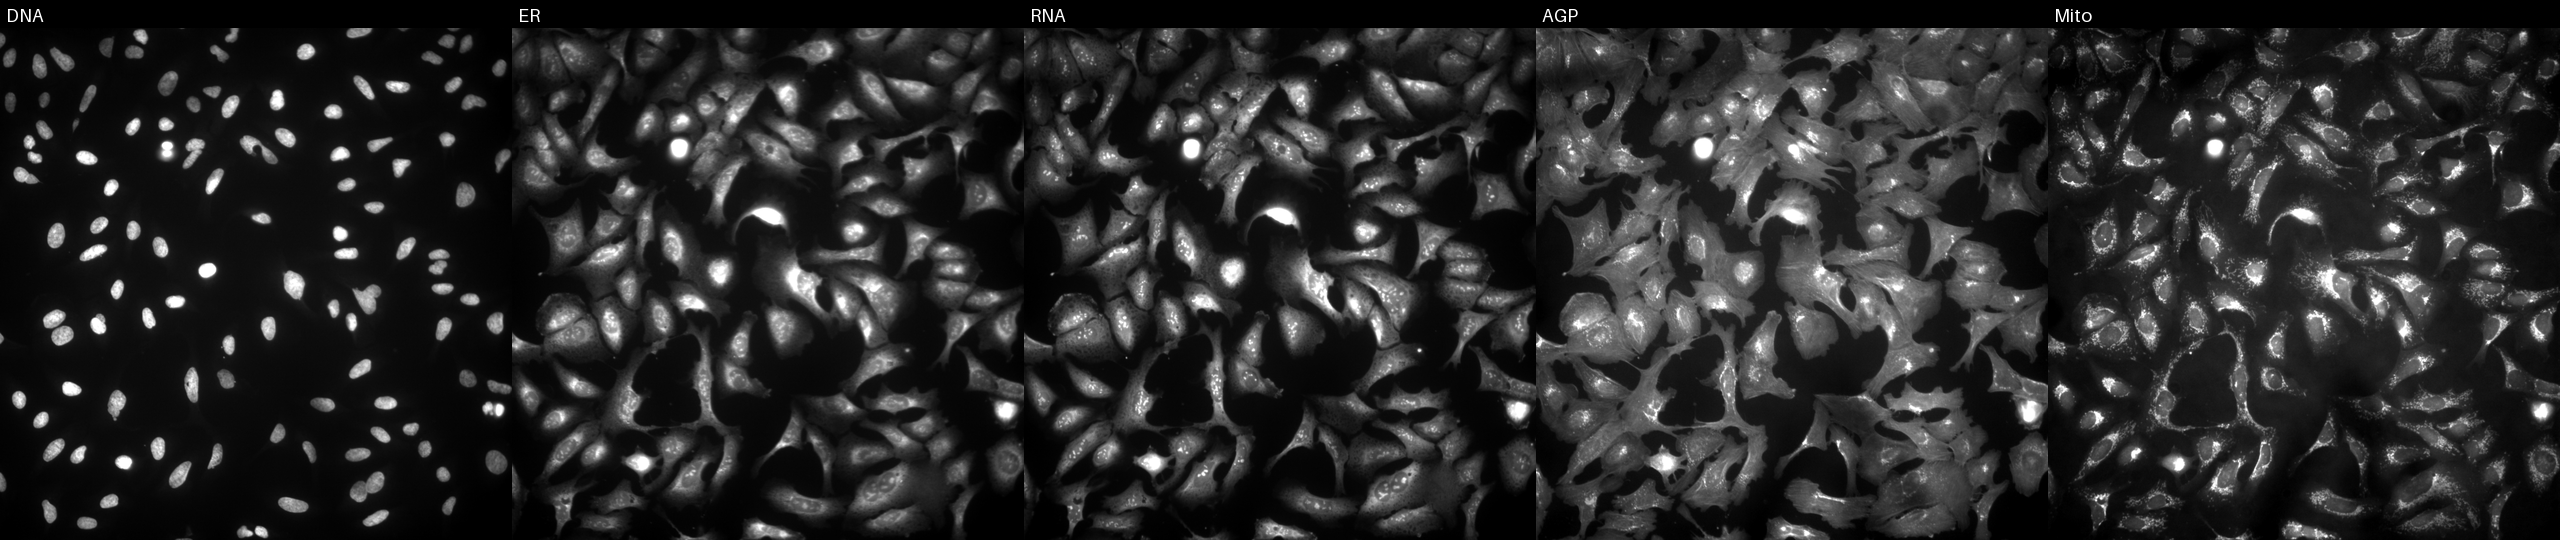
JUMP Cell Painting — ORF plate. U2OS cells transduced with an ORF construct for CLK1. The five panels, left to right, show DNA, ER, RNA, AGP, and Mito.